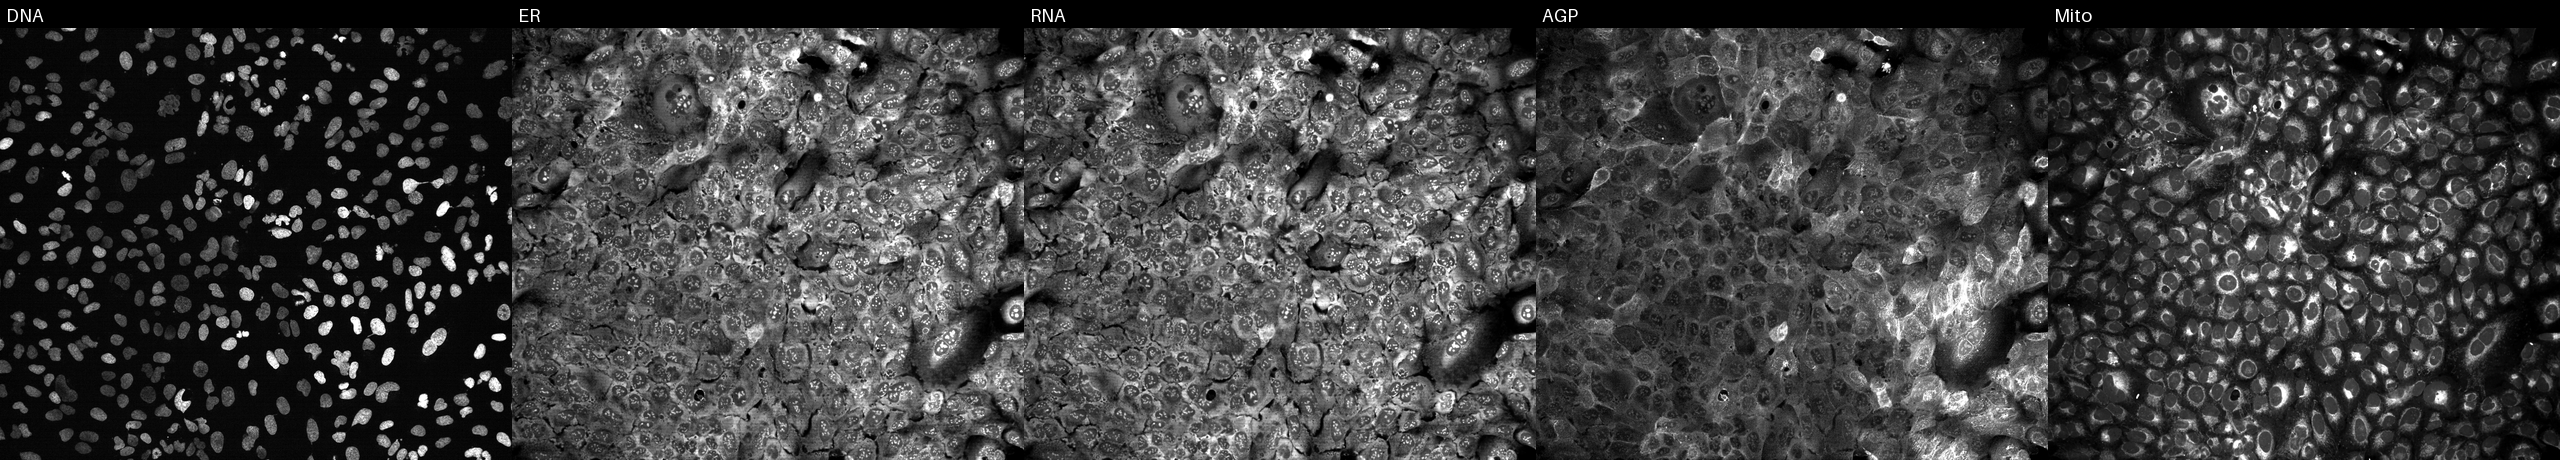
High-content fluorescence microscopy (Cell Painting). Cell line: U2OS. Perturbation: CRISPR-edited to disrupt TOP2A. Panels show, left to right, DNA (nuclei); ER (endoplasmic reticulum); RNA (nucleoli and cytoplasmic RNA); AGP (actin cytoskeleton, Golgi, and plasma membrane); Mito (mitochondria).